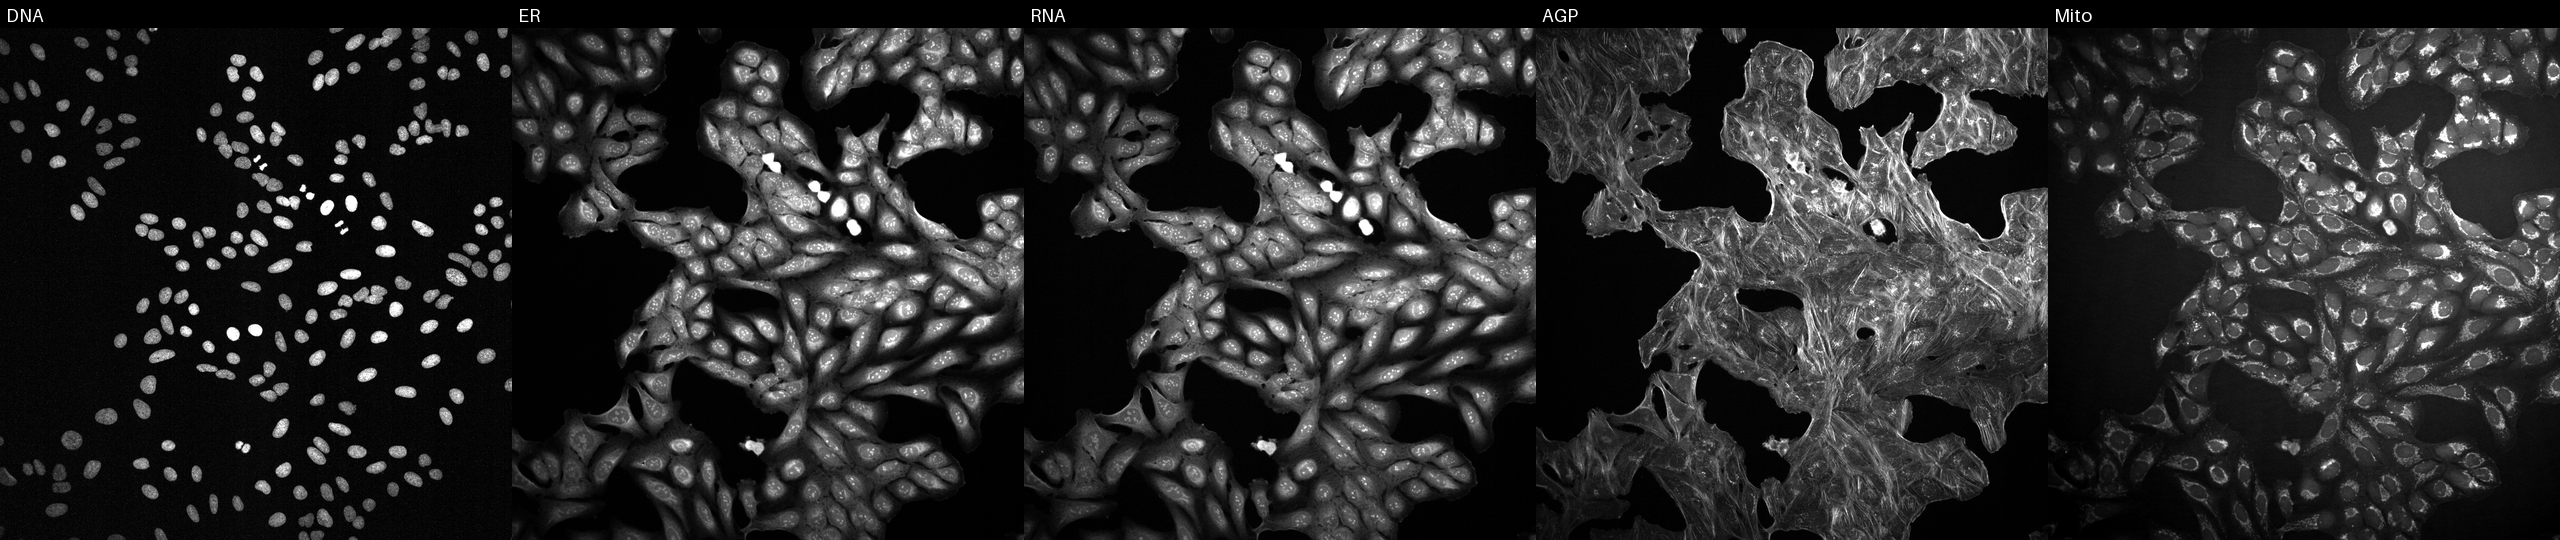
U2OS cells, Cell Painting assay, exposed to a small-molecule compound (InChIKey MQQNFDZXWVTQEH-UHFFFAOYSA-N). The five panels, left to right, show DNA, ER, RNA, AGP, and Mito. Each panel is percentile-stretched 16-bit fluorescence.